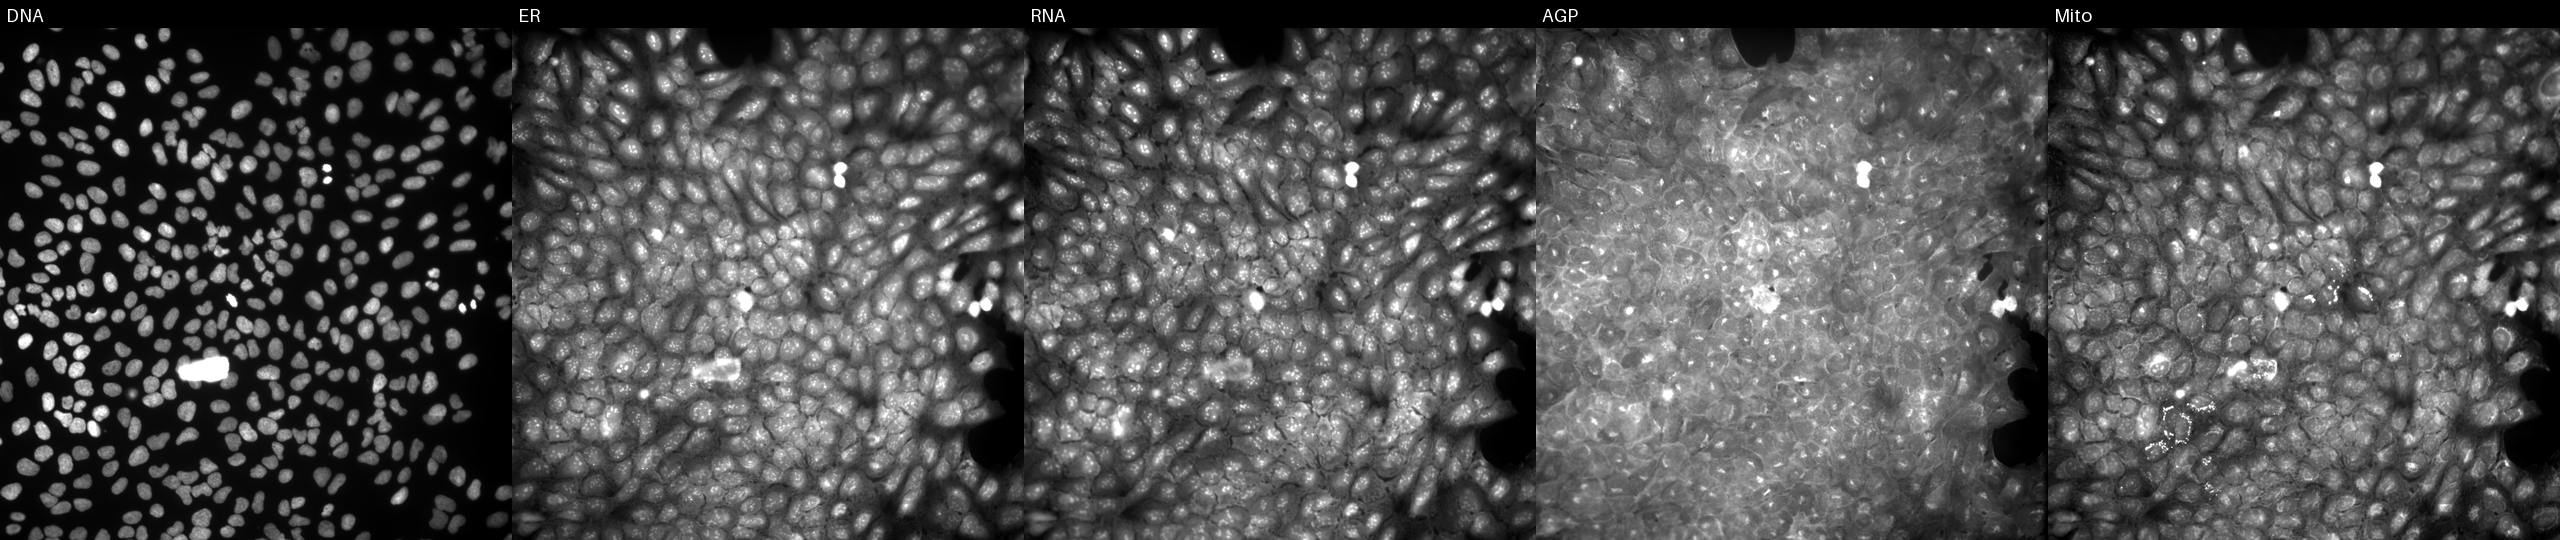
This image strip shows the five Cell Painting channels for a single field of U2OS cells exposed to a small-molecule compound (InChIKey ZUFIZZCWBPYZKE-UHFFFAOYSA-N) [SMILES: CCCCOc1ccc(S(=O)(=O)N2CCN(c3ccccc3OCC)CC2)cc1]. From left to right: Hoechst 33342, concanavalin A, SYTO 14, phalloidin and WGA, MitoTracker. Source 9, plate GR00003382, well AA15.